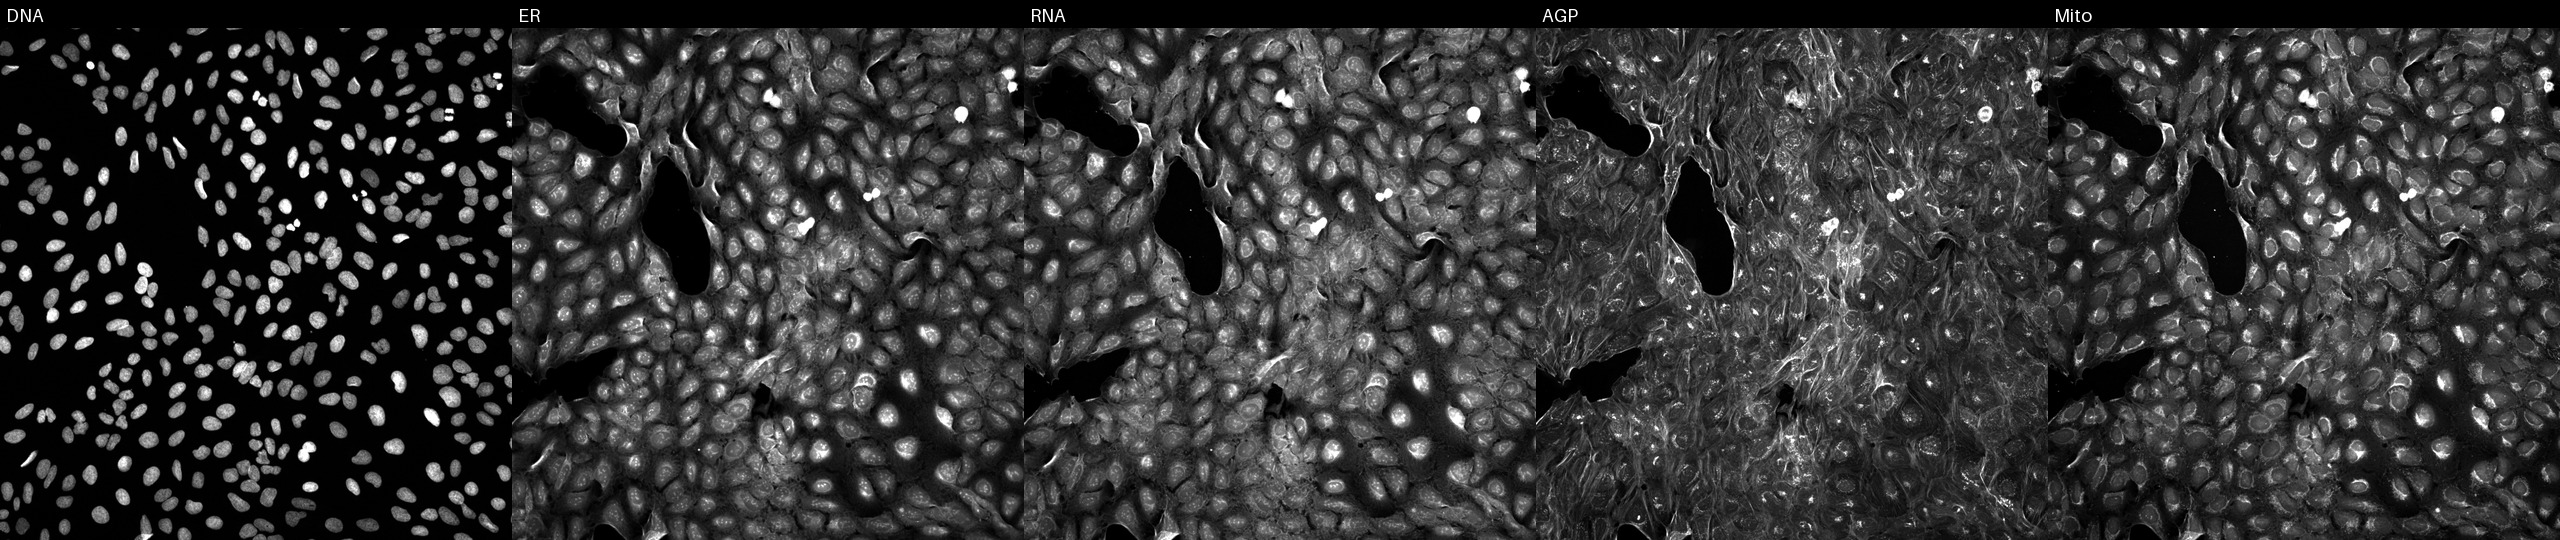
This image strip shows the five Cell Painting channels for a single field of U2OS cells perturbed with a small-molecule compound (InChIKey DOHKIFRISYCFFU-UHFFFAOYSA-N). From left to right: DNA (nuclei); ER (endoplasmic reticulum); RNA (nucleoli and cytoplasmic RNA); AGP (actin cytoskeleton, Golgi, and plasma membrane); Mito (mitochondria). Source 5, plate APTJUM105, well C08.